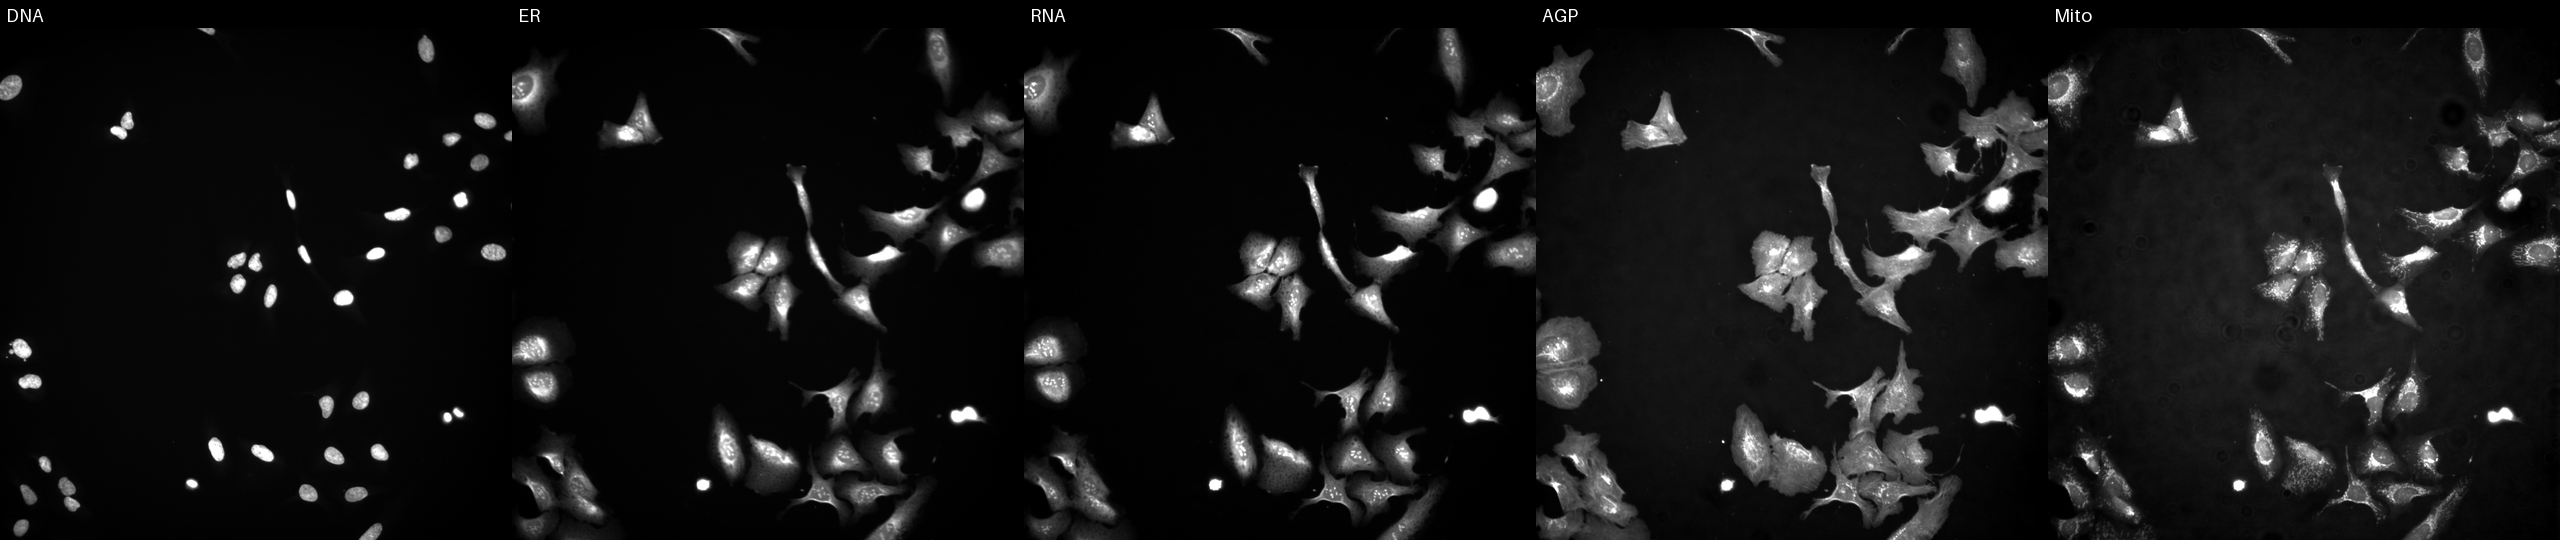
U2OS cells, Cell Painting assay, transduced with an ORF construct for TGFBR1. The five panels, left to right, show Hoechst 33342, concanavalin A, SYTO 14, phalloidin and WGA, MitoTracker. Each panel is percentile-stretched 16-bit fluorescence.